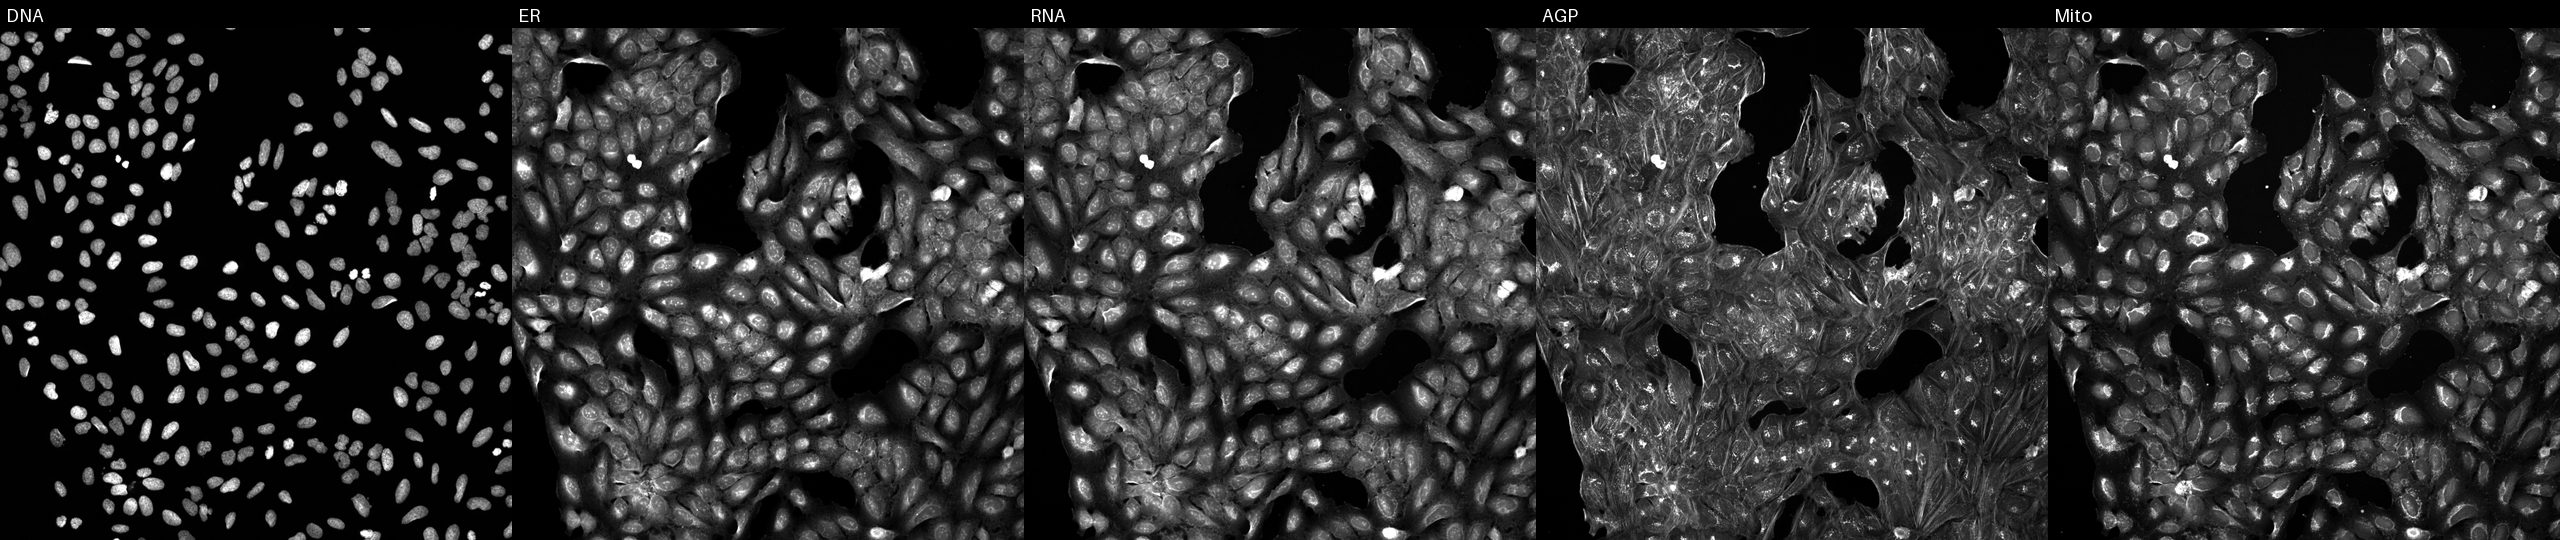
High-content fluorescence microscopy (Cell Painting). Cell line: U2OS. Perturbation: treated with a small-molecule compound (InChIKey WRKAIXVVXHBVEQ-UHFFFAOYSA-N) (JUMP id JCP2022_100678). Channels (left→right): Hoechst 33342, concanavalin A, SYTO 14, phalloidin and WGA, MitoTracker.